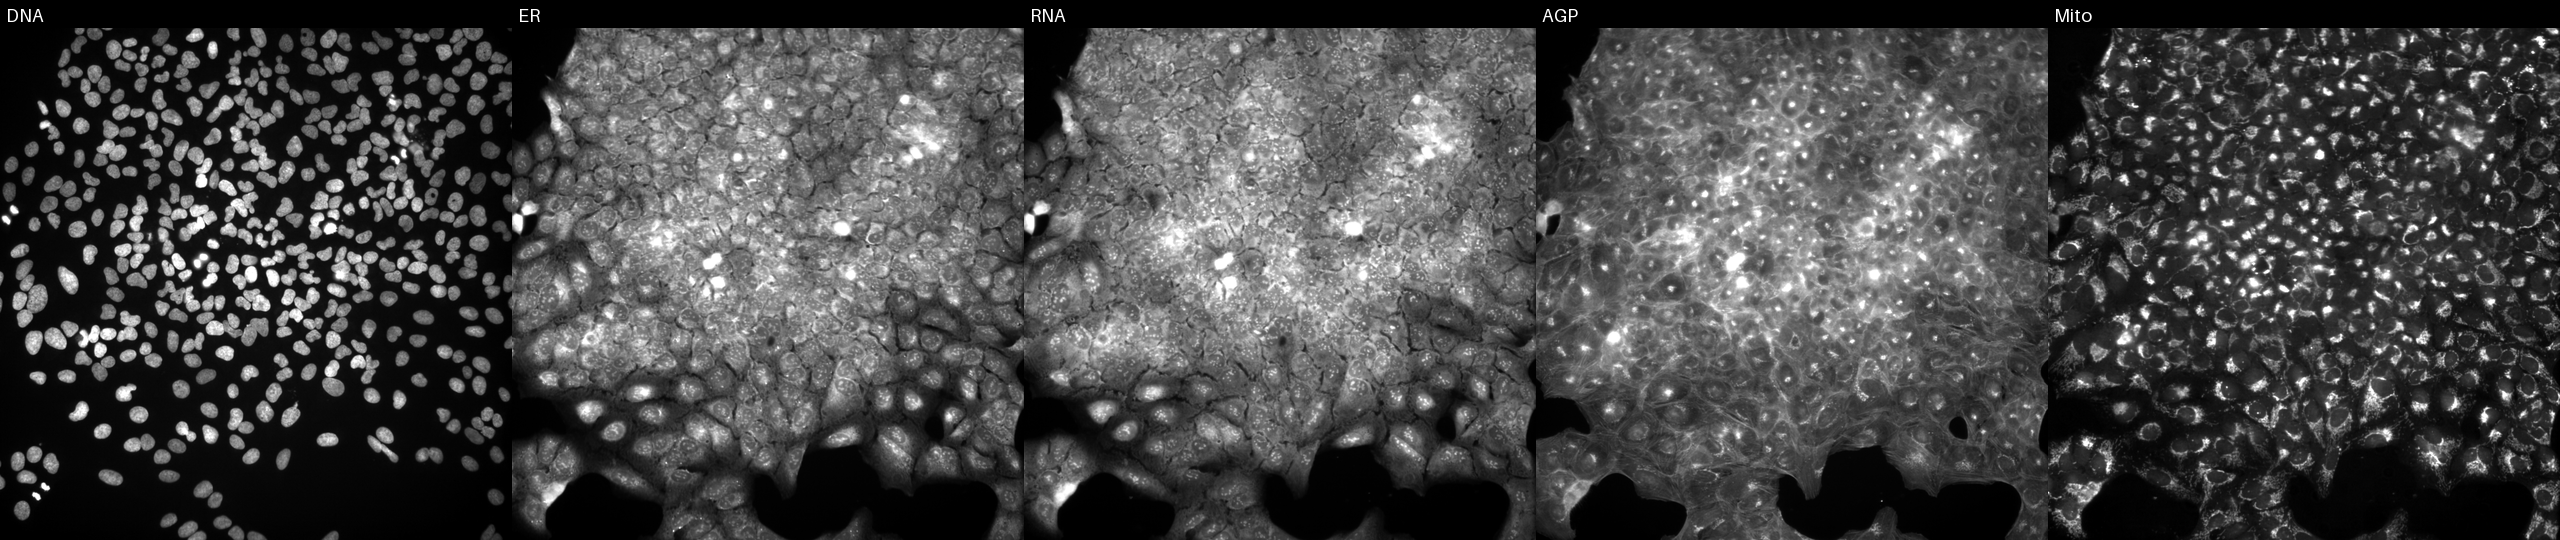
JUMP Cell Painting — COMPOUND plate. U2OS cells exposed to a small-molecule compound (InChIKey NYTIDTIWBWUWCB-UHFFFAOYSA-N) [SMILES: Cc1ccc(-n2[nH]c(CN3CCOCC3)c(-c3ccccc3)c2=N)cc1Cl]. The five panels, left to right, show Hoechst 33342, concanavalin A, SYTO 14, phalloidin and WGA, MitoTracker.